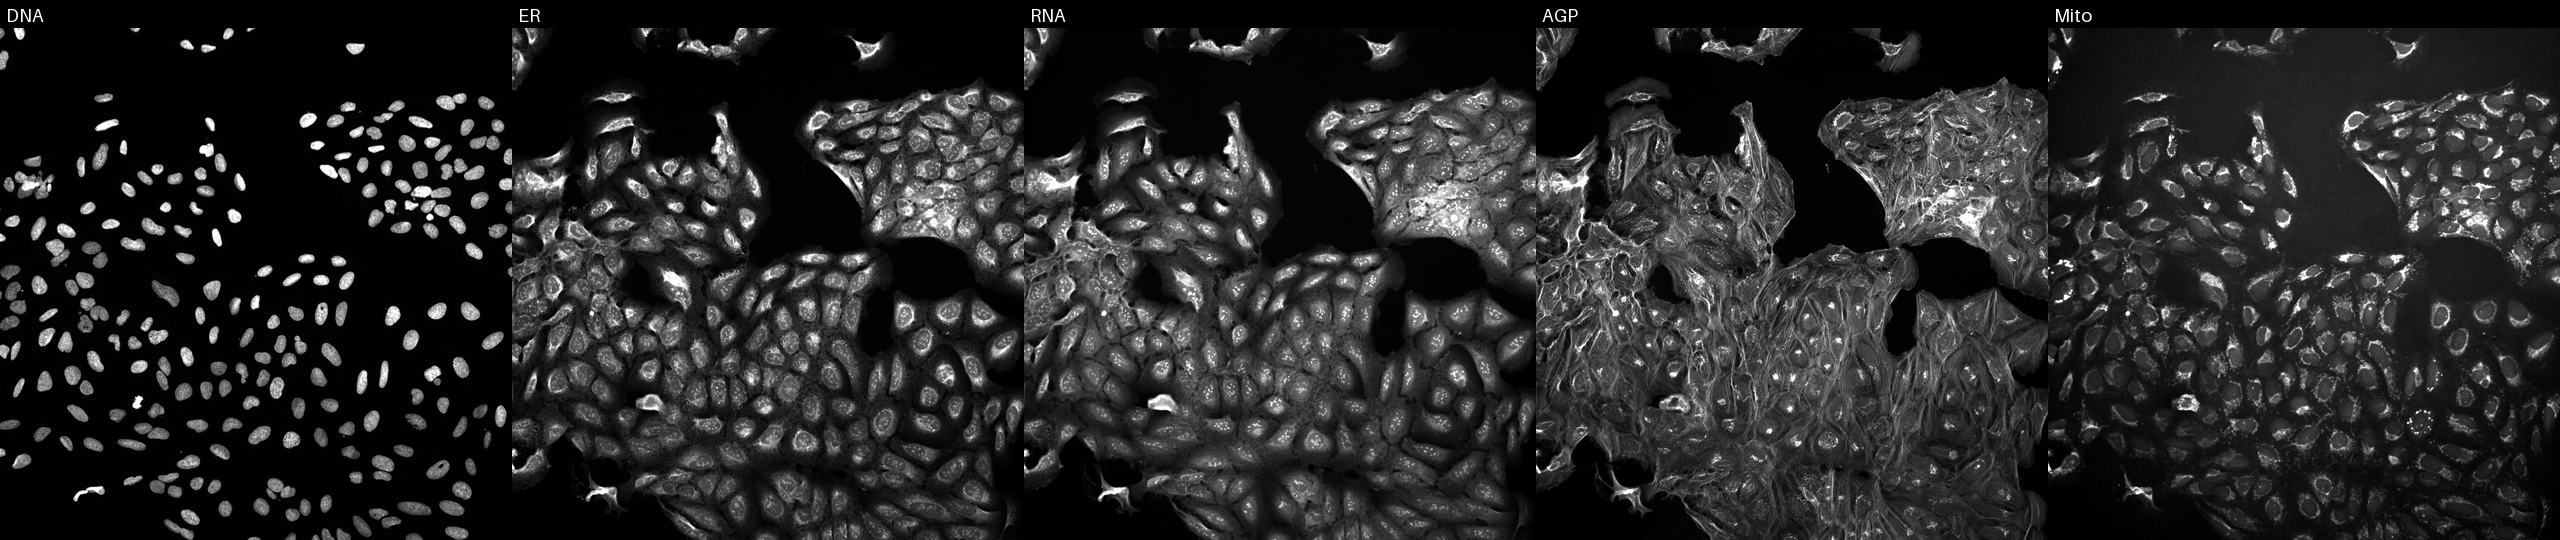
This image strip shows the five Cell Painting channels for a single field of U2OS cells exposed to a small-molecule compound (InChIKey UNFBFFVIRXSONW-UHFFFAOYSA-N). Channels (left→right): DNA, ER, RNA, AGP, and Mito. Source 10, plate Dest210531-152324, well F03.